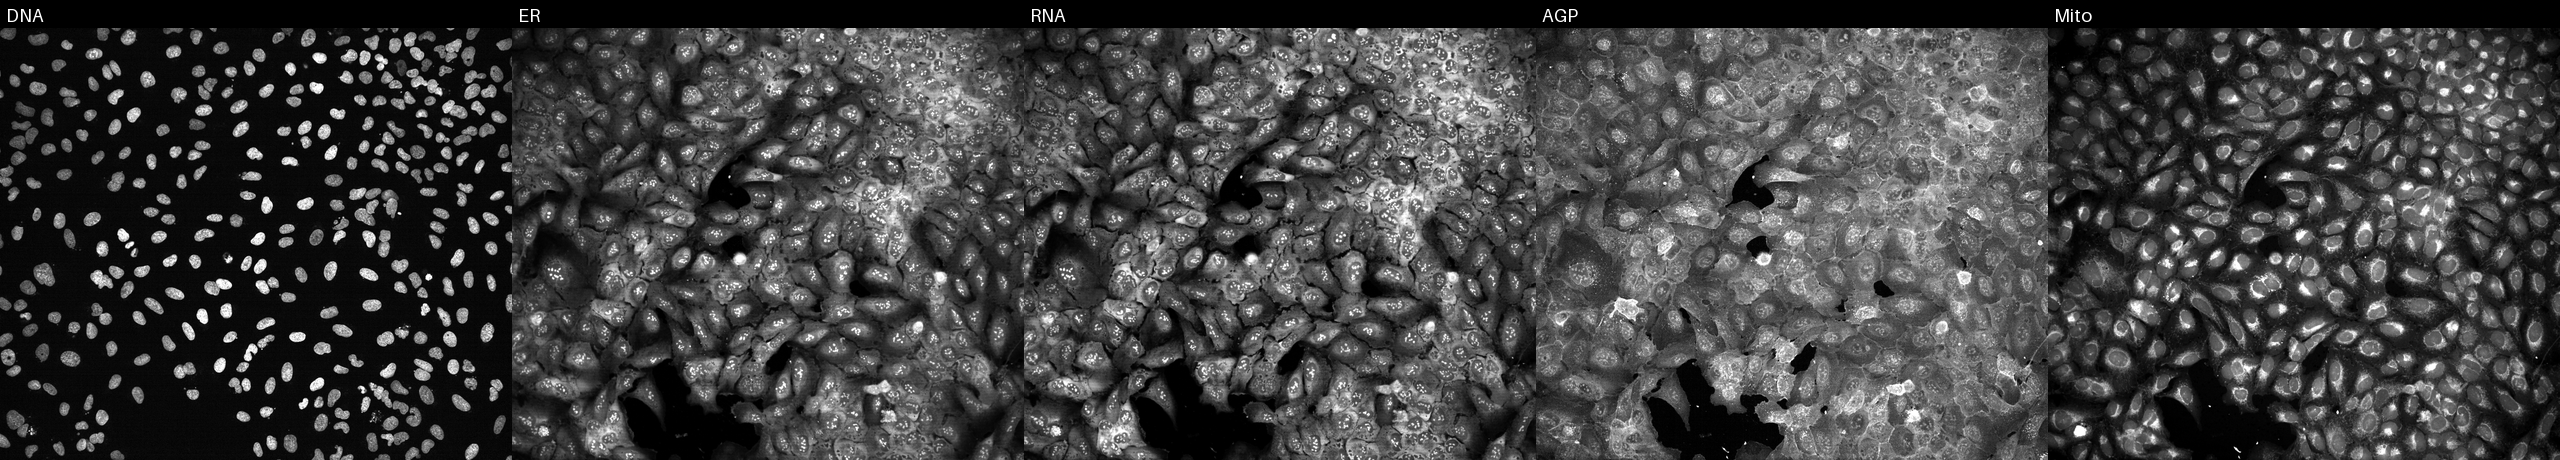
High-content fluorescence microscopy (Cell Painting). Cell line: U2OS. Perturbation: CRISPR-edited to disrupt SLC9A6 (JUMP id JCP2022_806598). Panels show, left to right, Hoechst 33342, concanavalin A, SYTO 14, phalloidin and WGA, MitoTracker. Source 13, plate CP-CC9-R5-01, well B11.